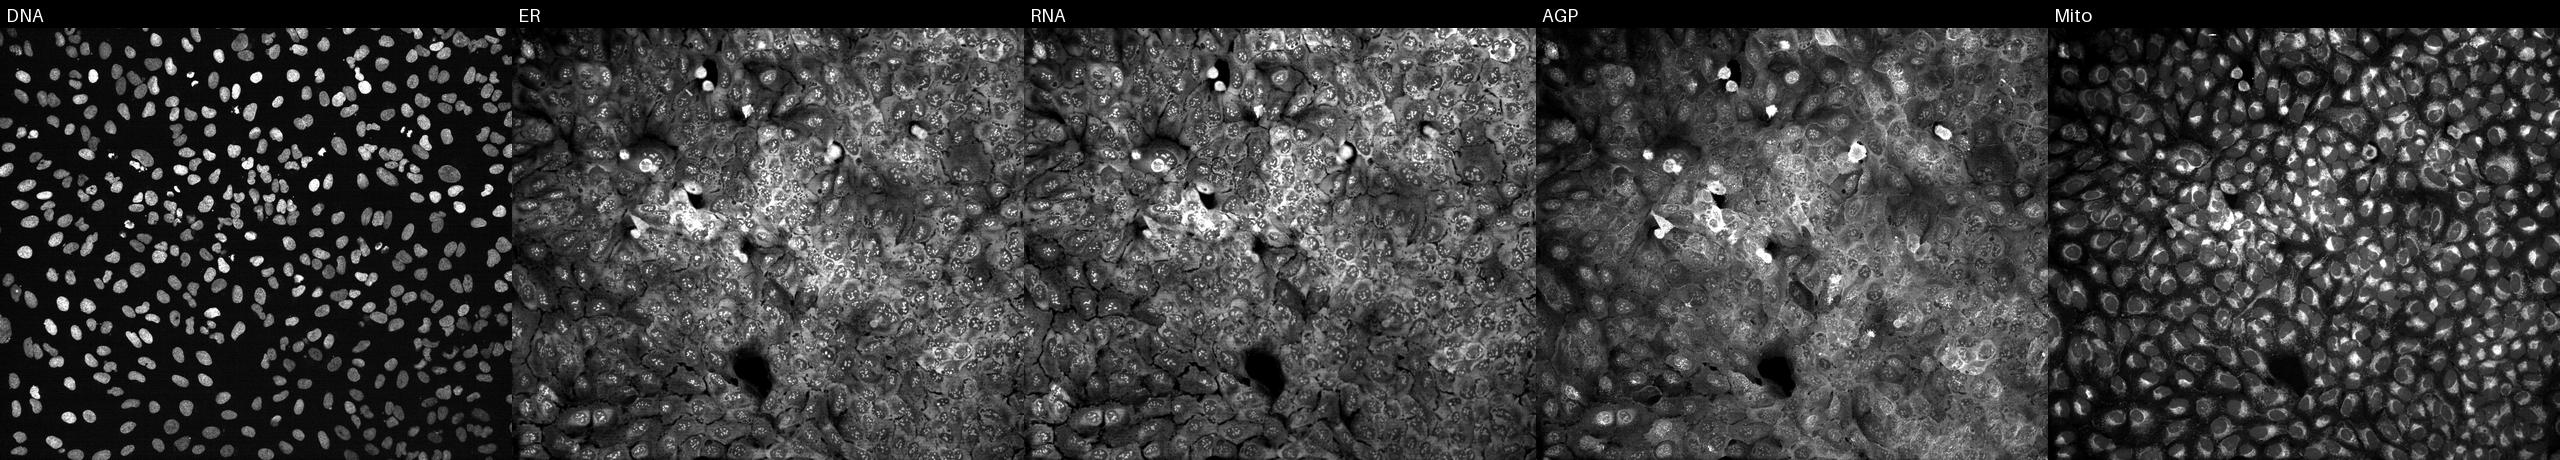
High-content fluorescence microscopy (Cell Painting). Cell line: U2OS. Perturbation: with XRCC4 knocked out by CRISPR. Panels show, left to right, Hoechst 33342, concanavalin A, SYTO 14, phalloidin and WGA, MitoTracker.